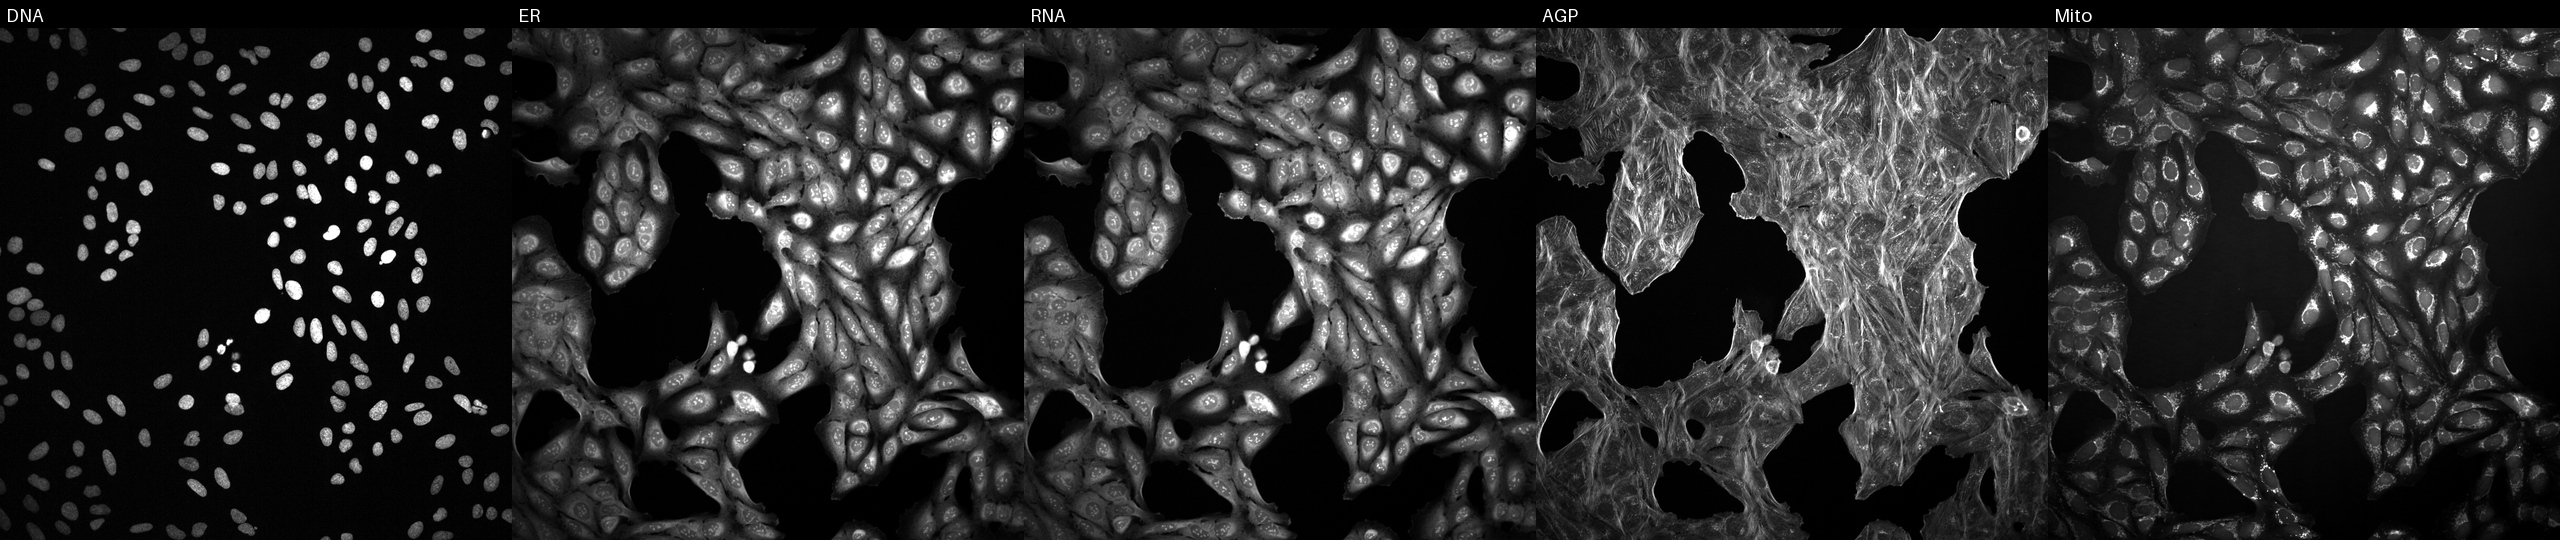
The five panels, left to right, show Hoechst 33342, concanavalin A, SYTO 14, phalloidin and WGA, MitoTracker. U2OS osteosarcoma cells treated with a small-molecule compound. Cell Painting assay, JUMP-CP dataset. Source 2, plate 1053597936, well O24.